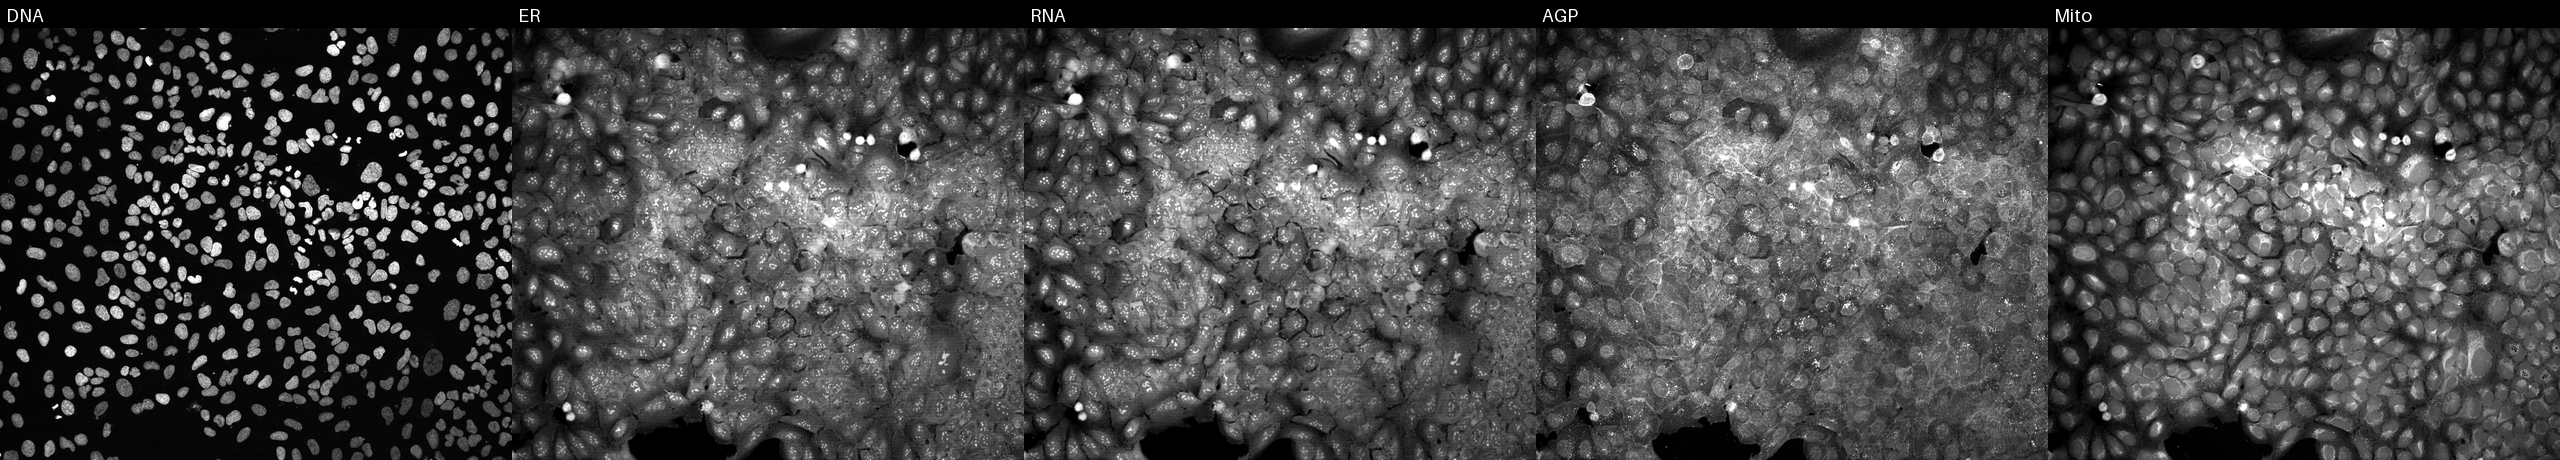
The five panels, left to right, show DNA (nuclei); ER (endoplasmic reticulum); RNA (nucleoli and cytoplasmic RNA); AGP (actin cytoskeleton, Golgi, and plasma membrane); Mito (mitochondria). U2OS osteosarcoma cells with SDHD knocked out by CRISPR (JUMP id JCP2022_806237). Cell Painting assay, JUMP-CP dataset.